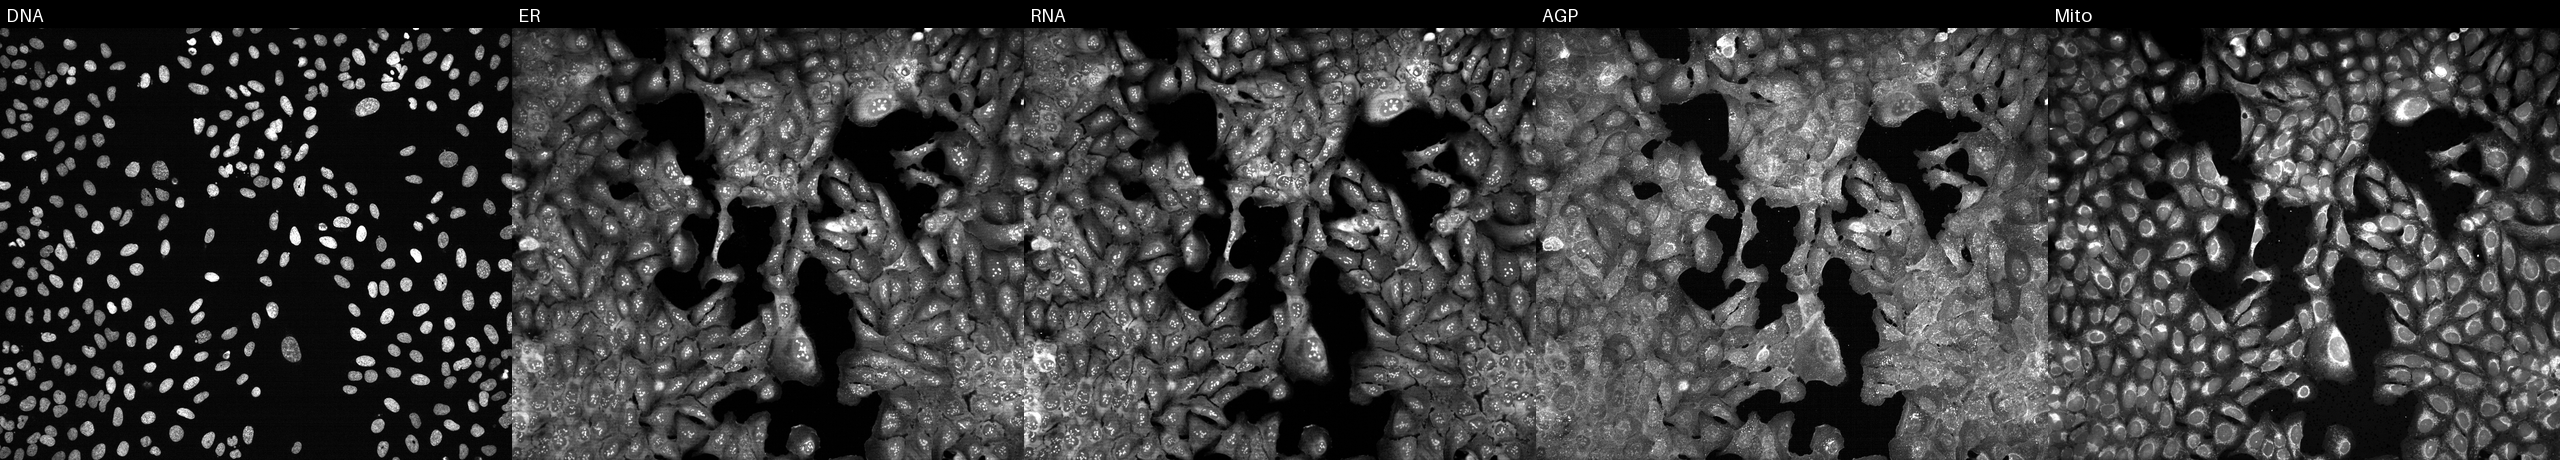
U2OS cells, Cell Painting assay, CRISPR-edited to disrupt SLC19A2. Channels (left→right): Hoechst 33342, concanavalin A, SYTO 14, phalloidin and WGA, MitoTracker. Each panel is percentile-stretched 16-bit fluorescence. Source 13, plate CP-CC9-R5-01, well O13.